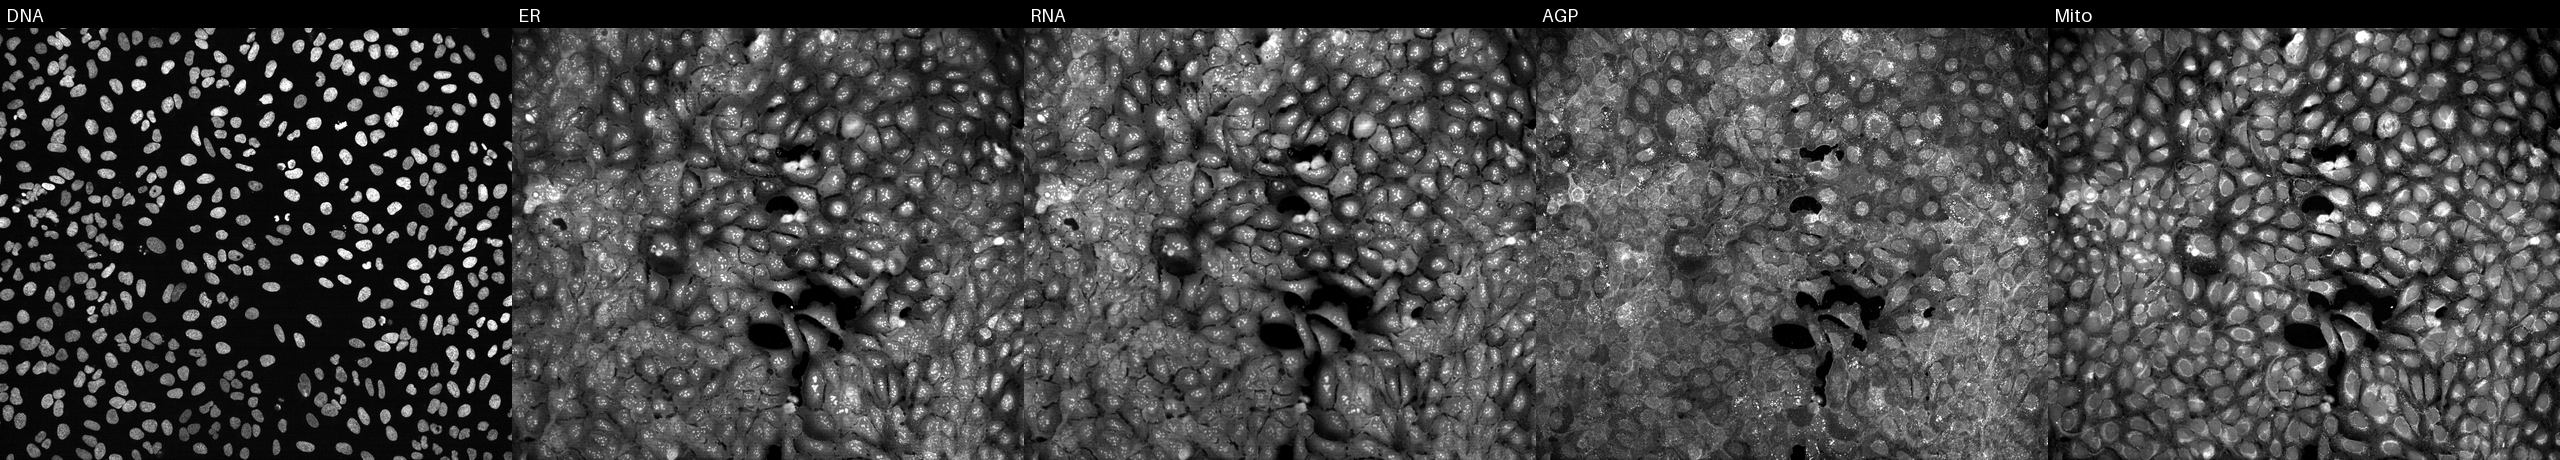
Five-channel Cell Painting image of U2OS cells with a non-targeting CRISPR guide (negative control) (JUMP id JCP2022_800002). The five panels, left to right, show DNA, ER, RNA, AGP, and Mito. Source 13, plate CP-CC9-R1-01, well D02.